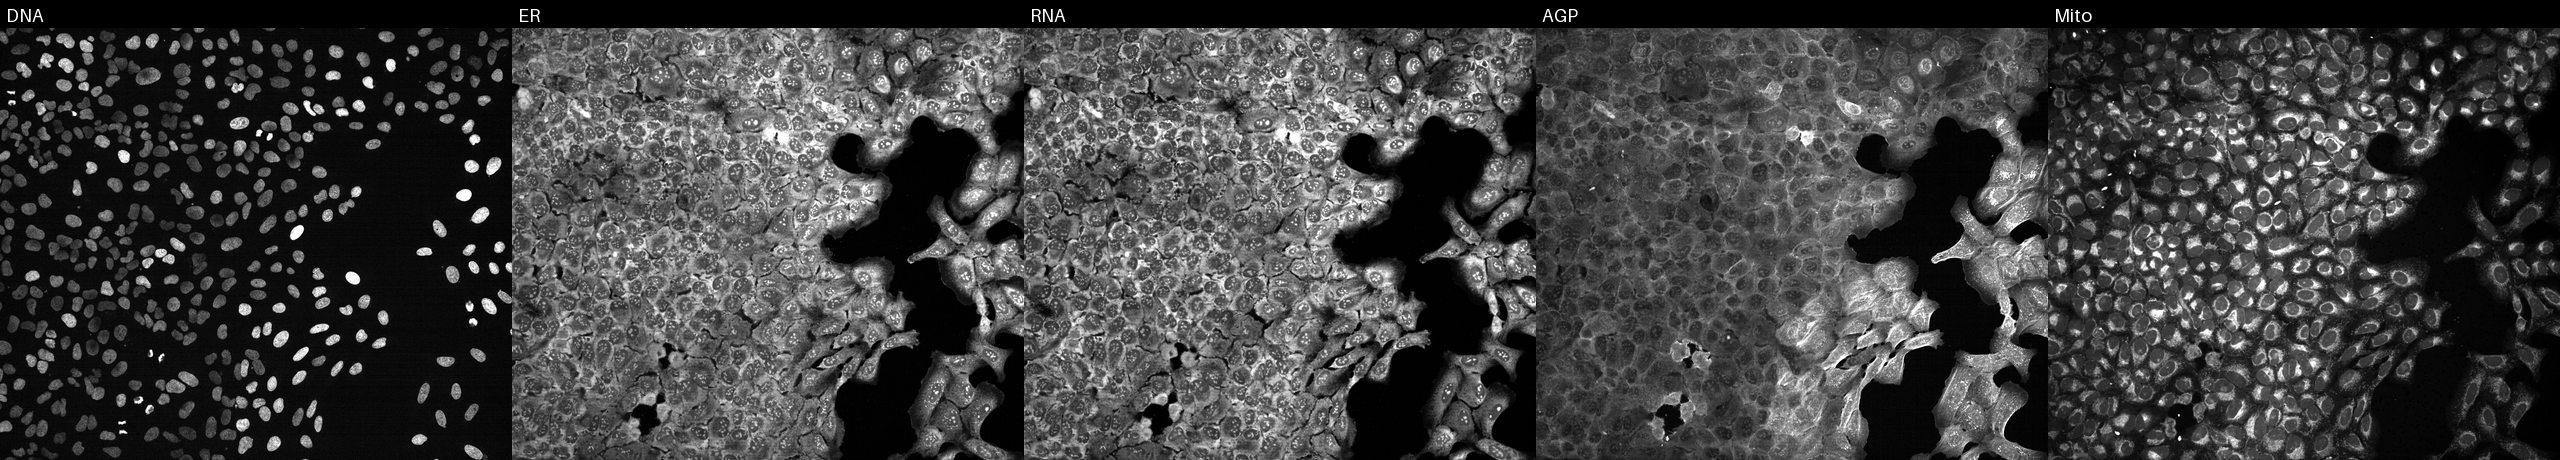
High-content fluorescence microscopy (Cell Painting). Cell line: U2OS. Perturbation: with APOBEC1 knocked out by CRISPR (JUMP id JCP2022_800515). Panels show, left to right, DNA (nuclei); ER (endoplasmic reticulum); RNA (nucleoli and cytoplasmic RNA); AGP (actin cytoskeleton, Golgi, and plasma membrane); Mito (mitochondria). Source 13, plate CP-CC9-R2-01, well A08.